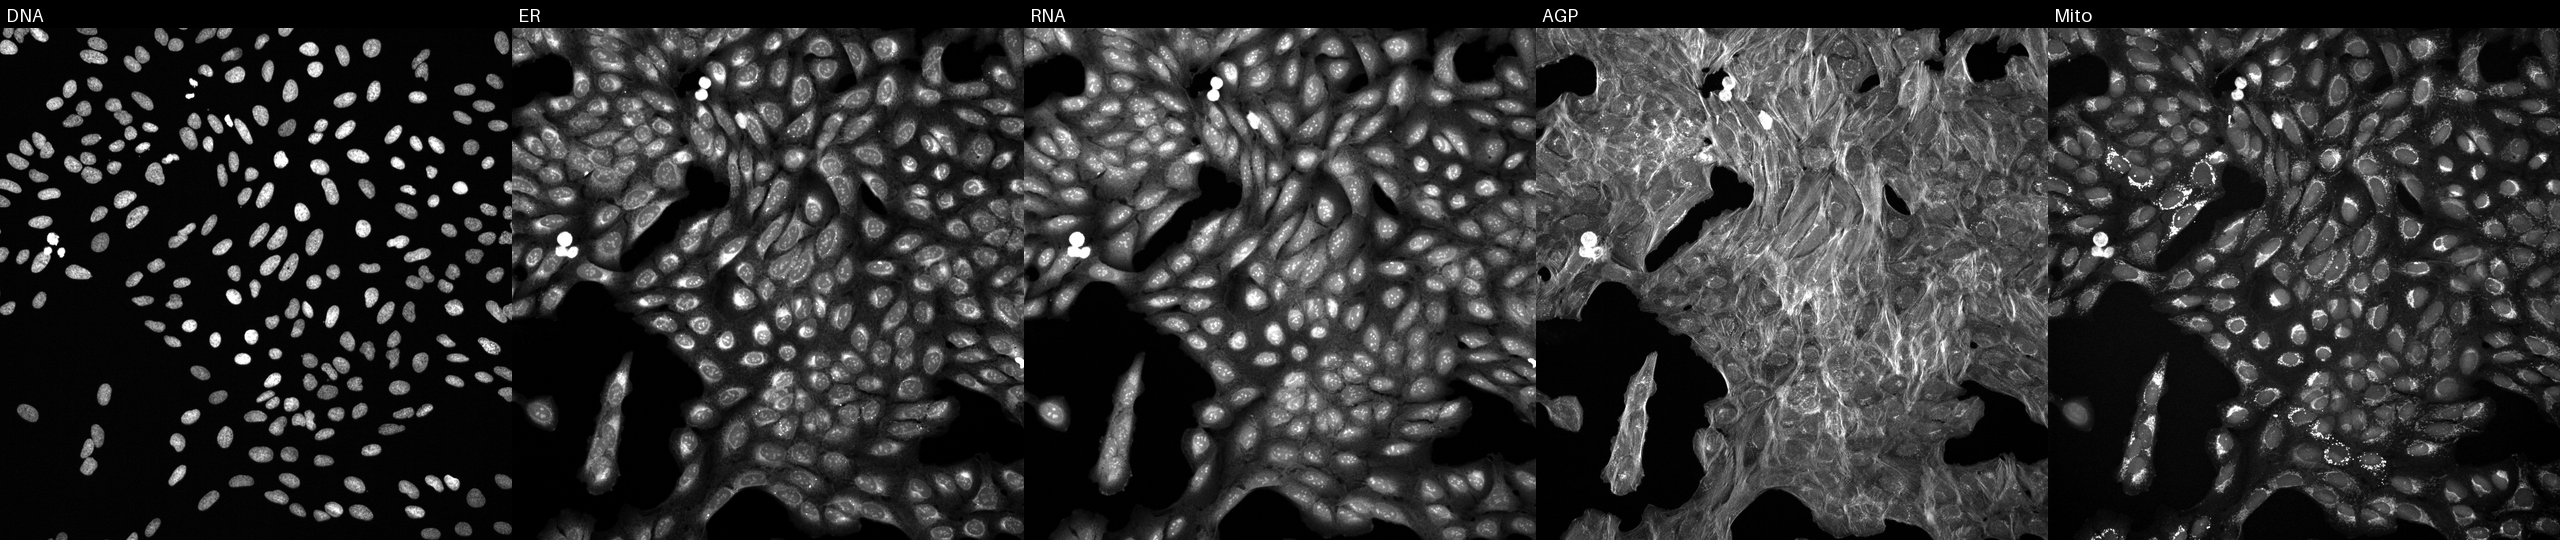
Five-channel Cell Painting image of U2OS cells perturbed with a small-molecule compound (InChIKey SVMHYHIZWOJKDL-UHFFFAOYSA-N) [SMILES: COCCOC(=O)C1=C(C)N=C(C)C(C(=O)OC(C)C)C1c1cccc([N+](=O)[O-])c1]. The five panels, left to right, show DNA, ER, RNA, AGP, and Mito. Source 6, plate 110000293093, well P12.